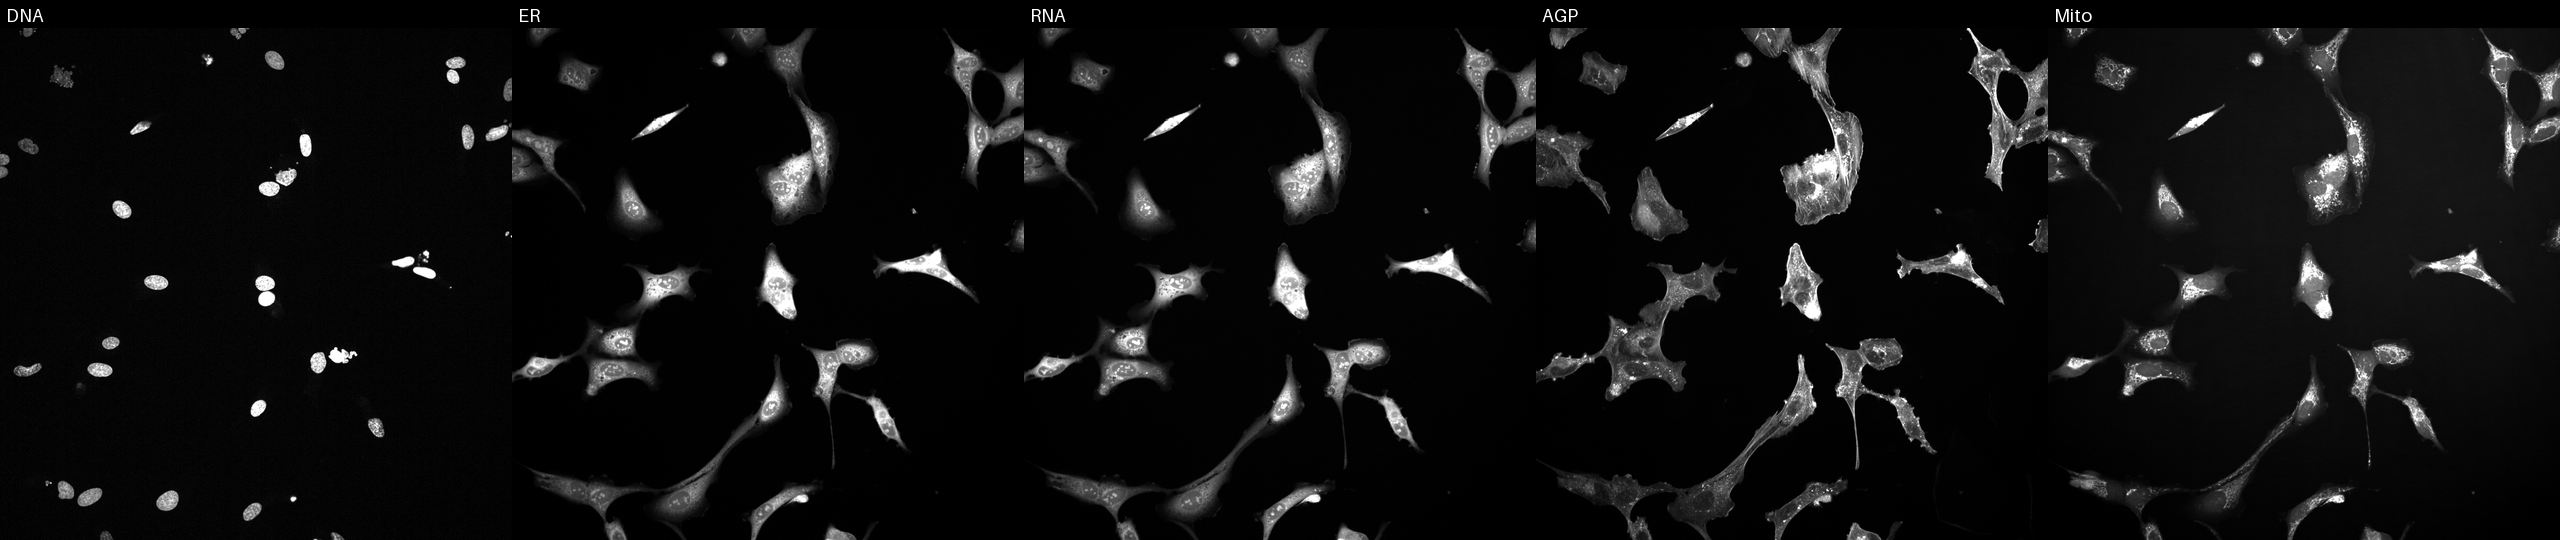
High-content fluorescence microscopy (Cell Painting). Cell line: U2OS. Perturbation: perturbed with a small-molecule compound (InChIKey XQVVPGYIWAGRNI-UHFFFAOYSA-N). Channels (left→right): Hoechst 33342, concanavalin A, SYTO 14, phalloidin and WGA, MitoTracker.